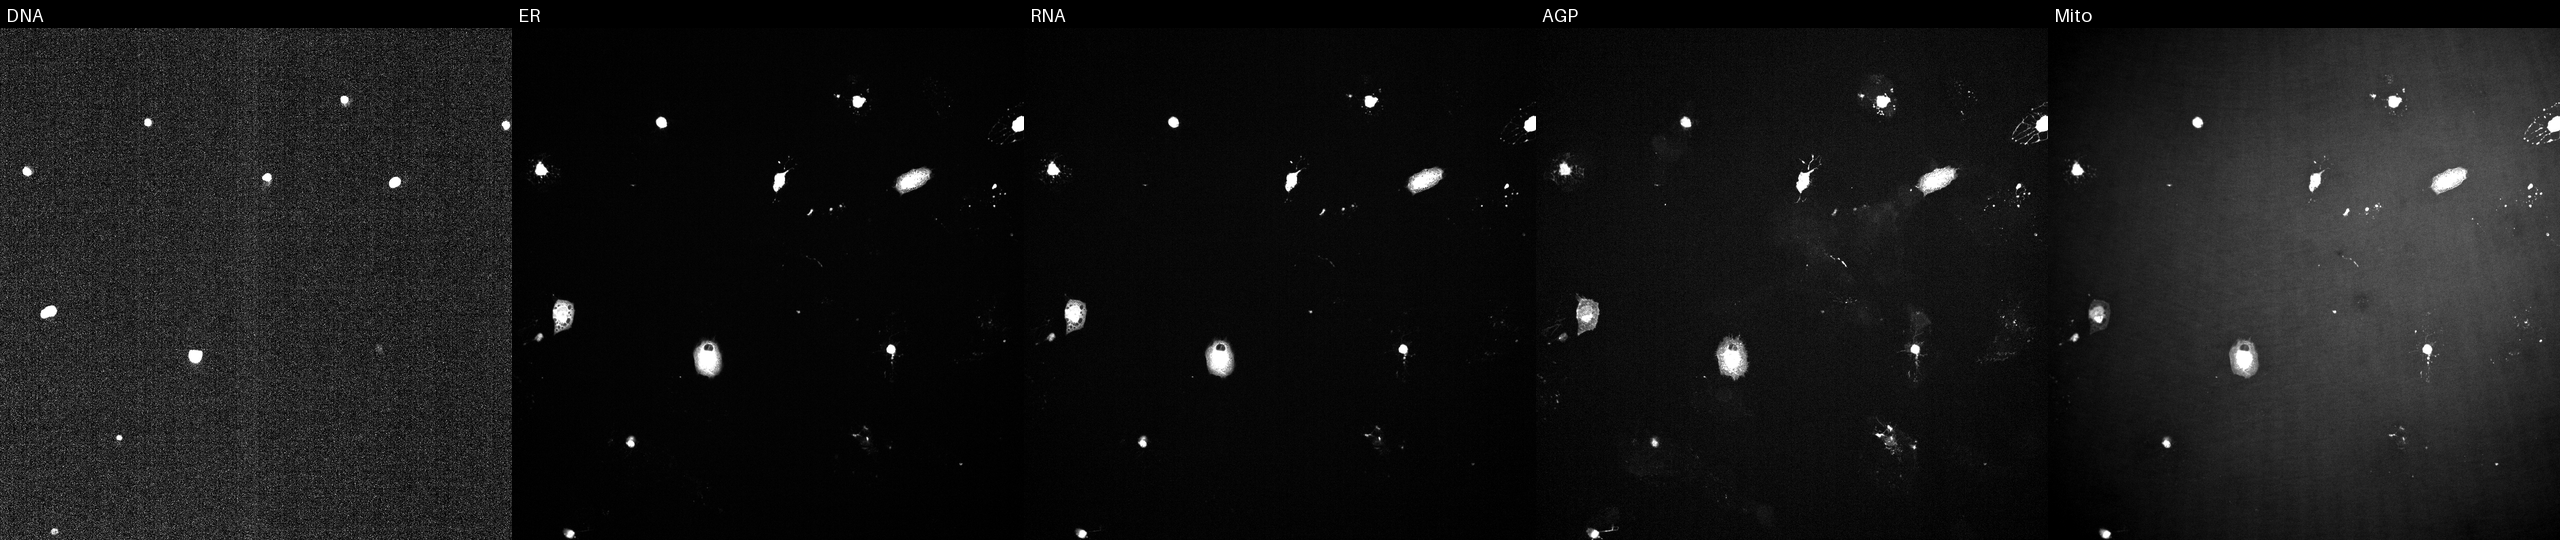
From left to right: DNA (nuclei); ER (endoplasmic reticulum); RNA (nucleoli and cytoplasmic RNA); AGP (actin cytoskeleton, Golgi, and plasma membrane); Mito (mitochondria). U2OS osteosarcoma cells treated with a small-molecule compound (InChIKey UTBOEBCWXGDOGI-UHFFFAOYSA-N) (JUMP id JCP2022_091373). Cell Painting assay, JUMP-CP dataset.